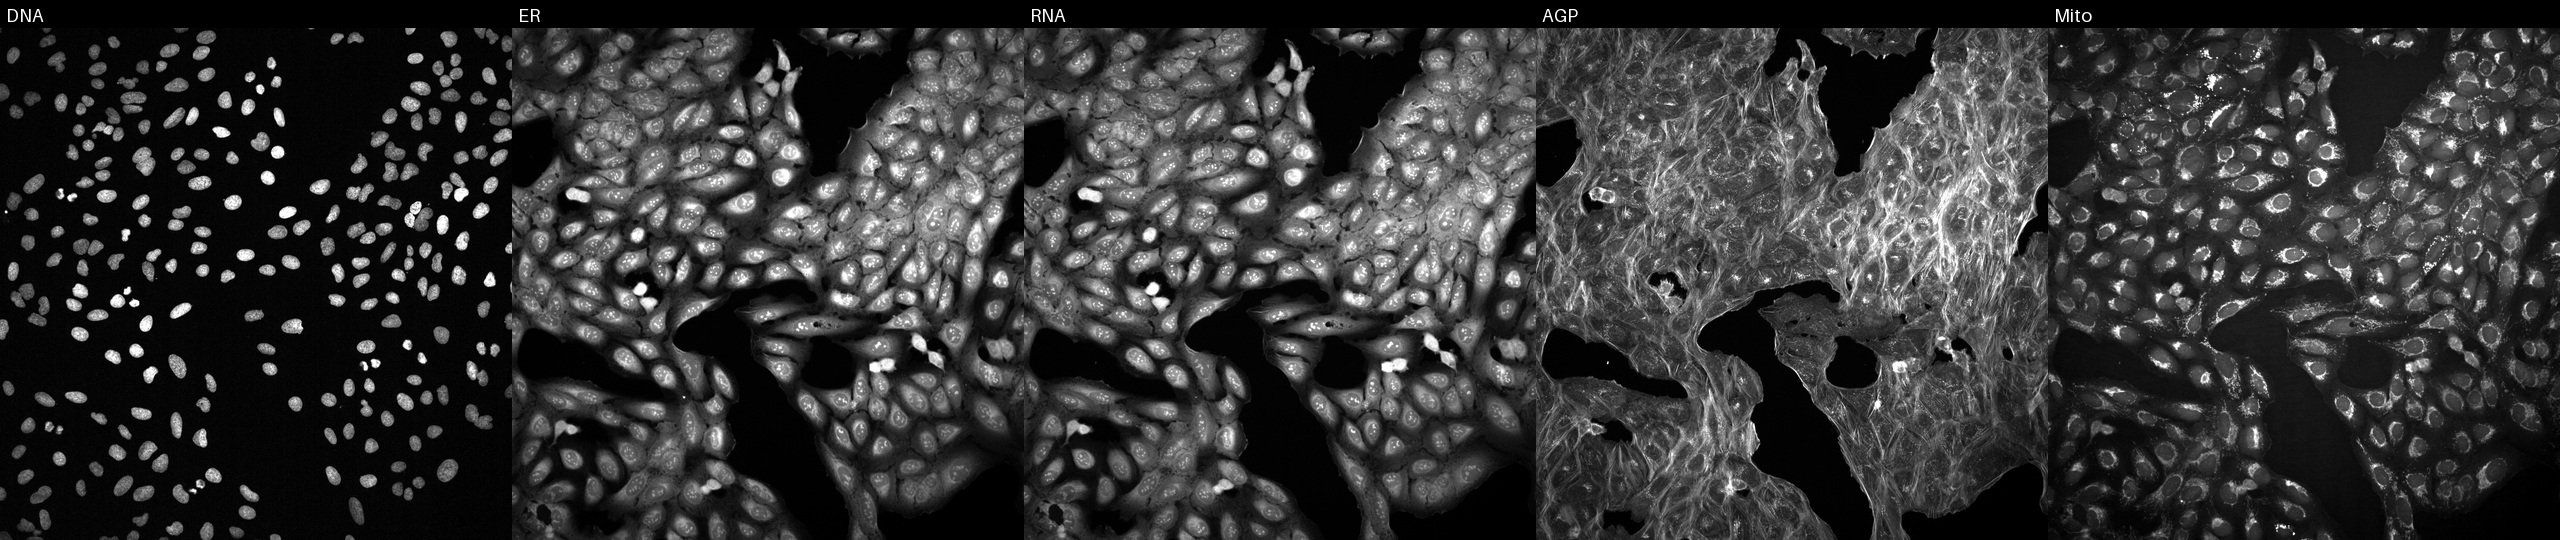
Five-channel Cell Painting image of U2OS cells with an unidentified perturbation (not annotated in JUMP metadata). Channels (left→right): Hoechst 33342, concanavalin A, SYTO 14, phalloidin and WGA, MitoTracker. Source 2, plate 1053601763, well F14.